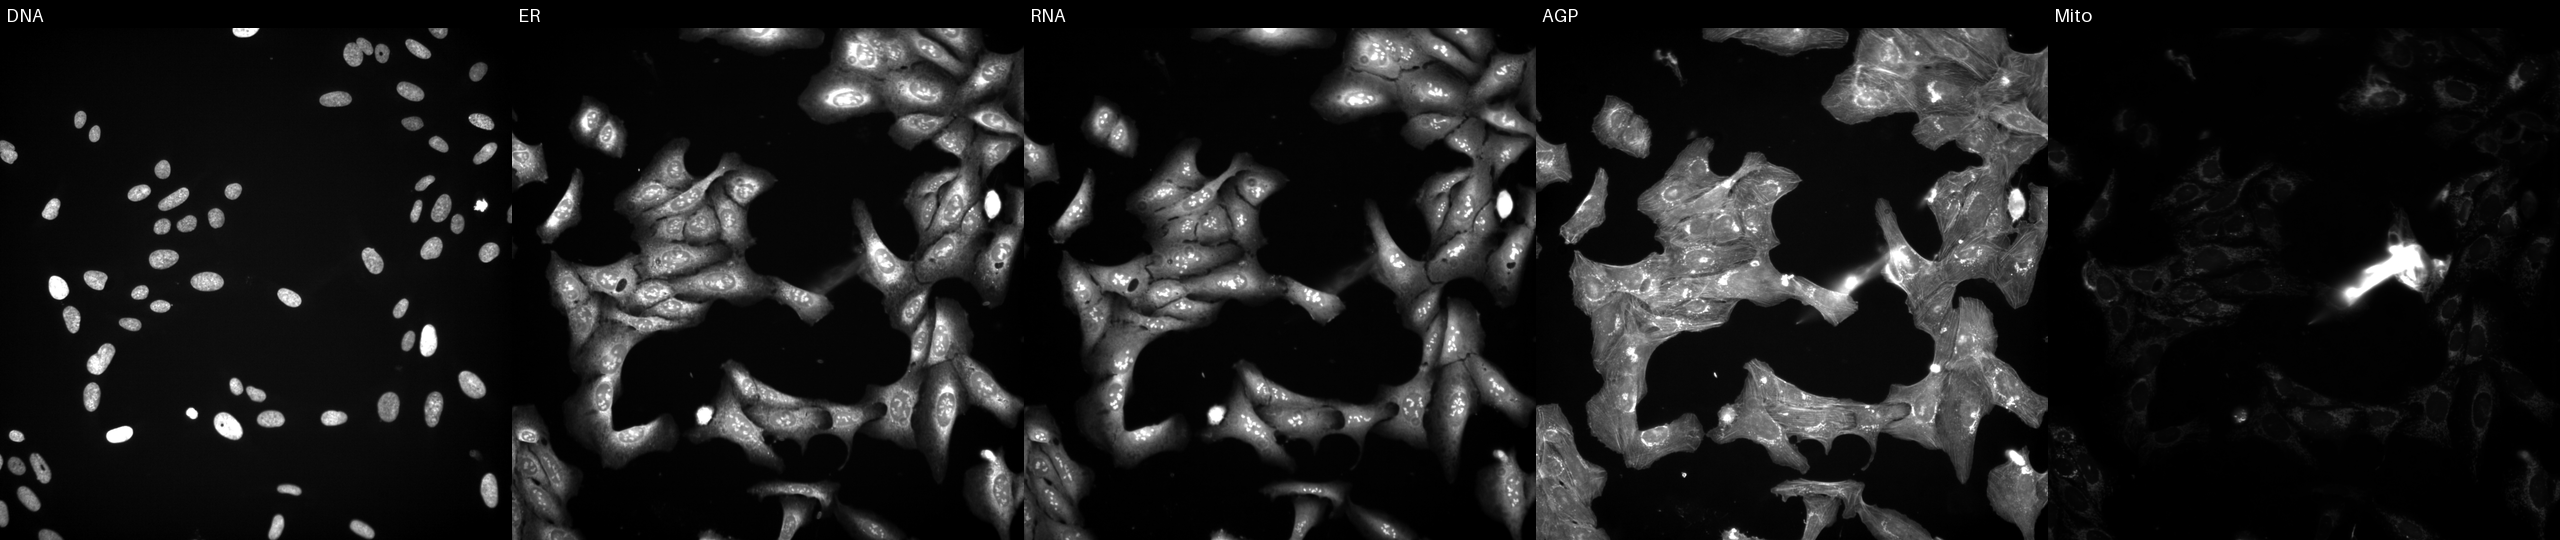
From left to right: DNA (nuclei); ER (endoplasmic reticulum); RNA (nucleoli and cytoplasmic RNA); AGP (actin cytoskeleton, Golgi, and plasma membrane); Mito (mitochondria). U2OS osteosarcoma cells perturbed with a small-molecule compound [SMILES: COc1cc2ncnc(Sc3nnc(C)s3)c2cc1OC] (JUMP id JCP2022_080150). Cell Painting assay, JUMP-CP dataset.